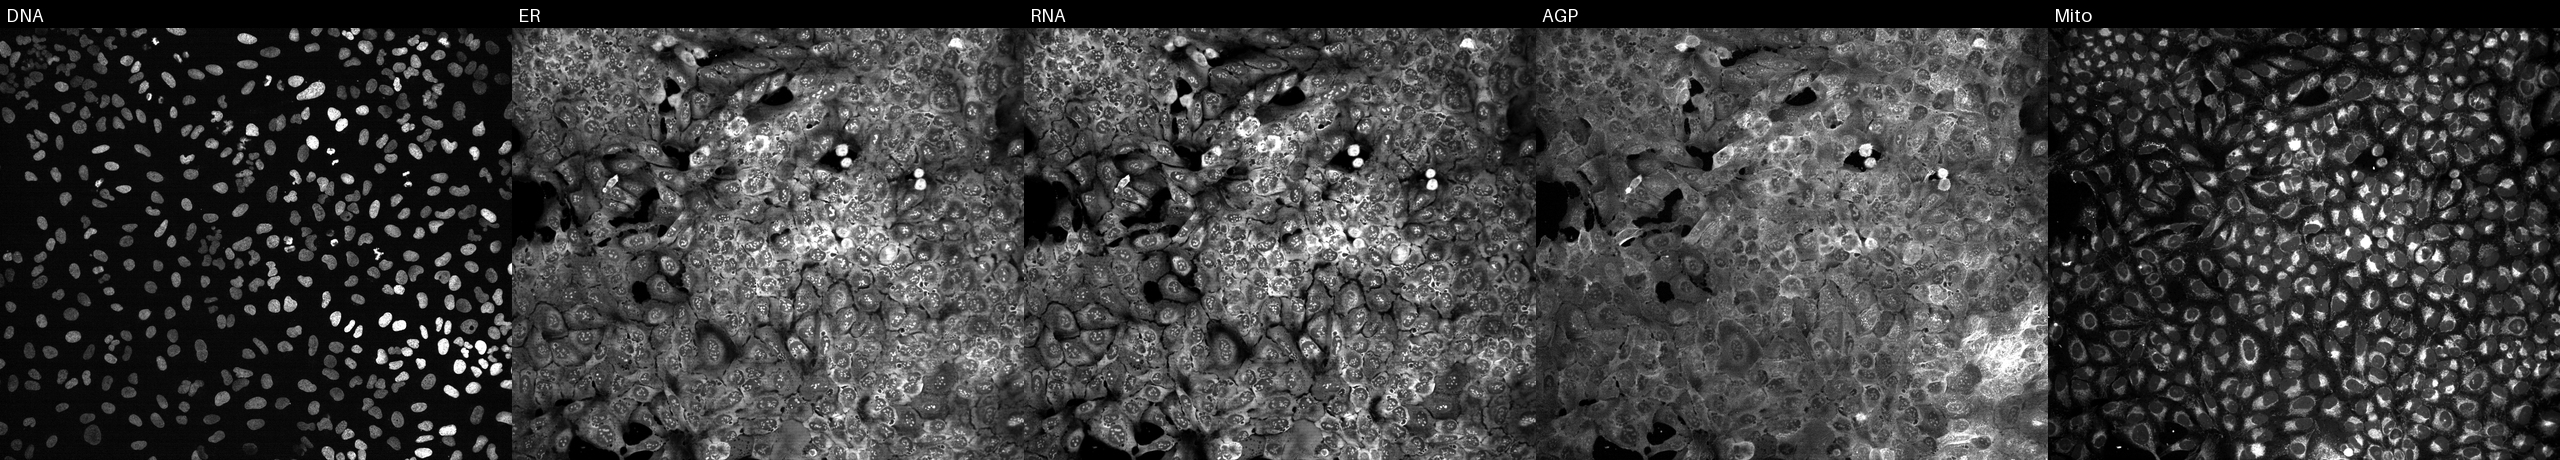
This image strip shows the five Cell Painting channels for a single field of U2OS cells CRISPR-edited to disrupt IL11. Panels show, left to right, DNA, ER, RNA, AGP, and Mito. Source 13, plate CP-CC9-R3-01, well H03.